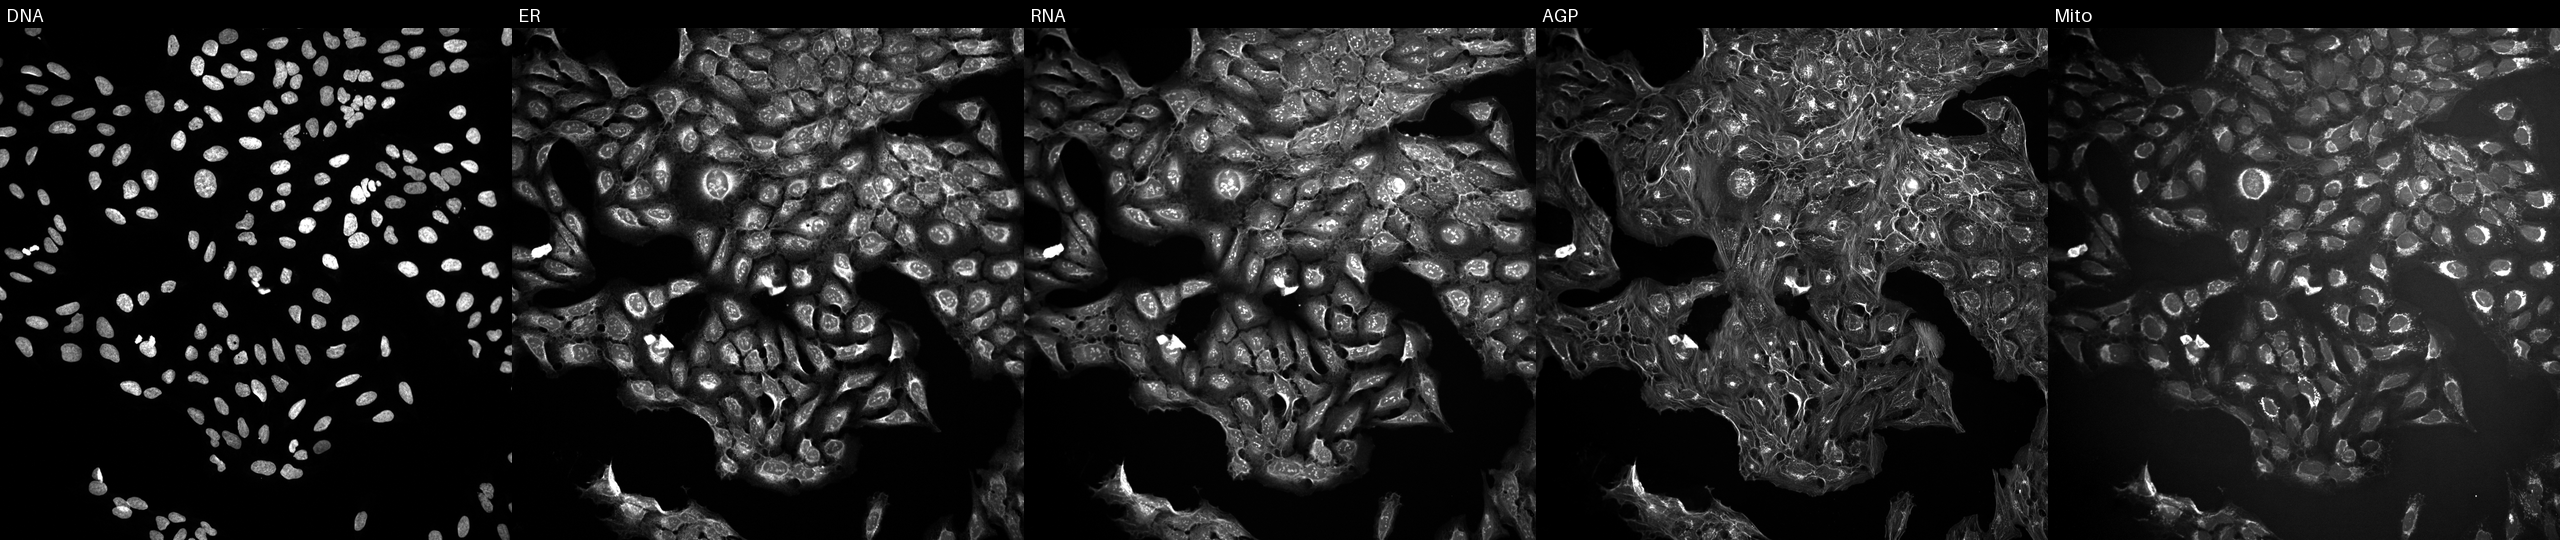
U2OS cells, Cell Painting assay, treated with a small-molecule compound (JUMP id JCP2022_072170). From left to right: DNA, ER, RNA, AGP, and Mito. Each panel is percentile-stretched 16-bit fluorescence.